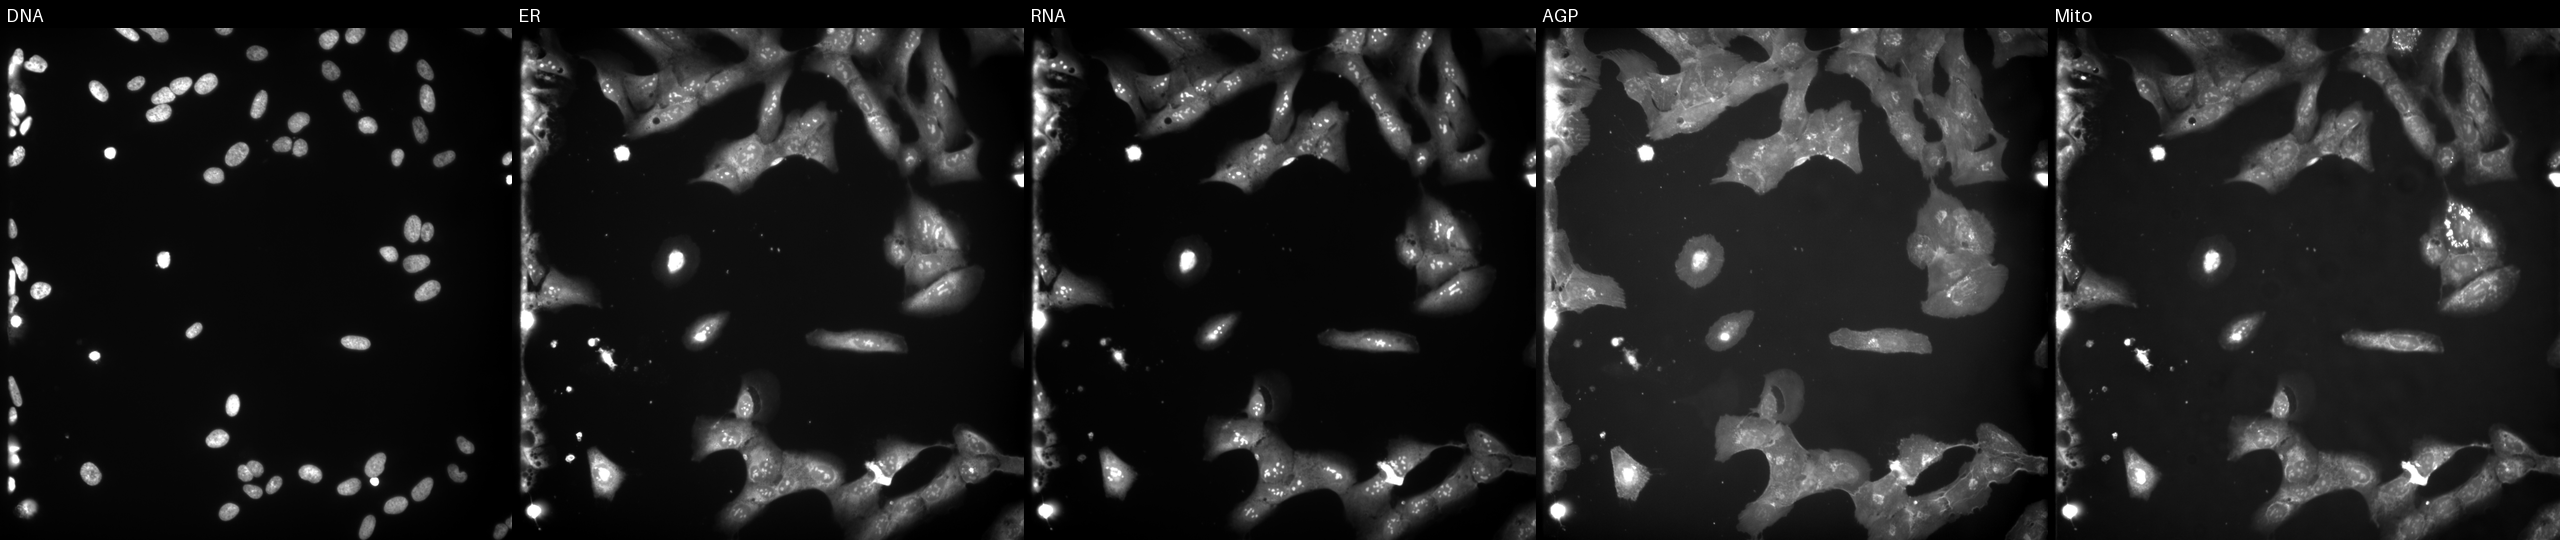
This image strip shows the five Cell Painting channels for a single field of U2OS cells exposed to a small-molecule compound (InChIKey BIDRDWOISBHOOP-UHFFFAOYSA-N). Channels (left→right): DNA, ER, RNA, AGP, and Mito.